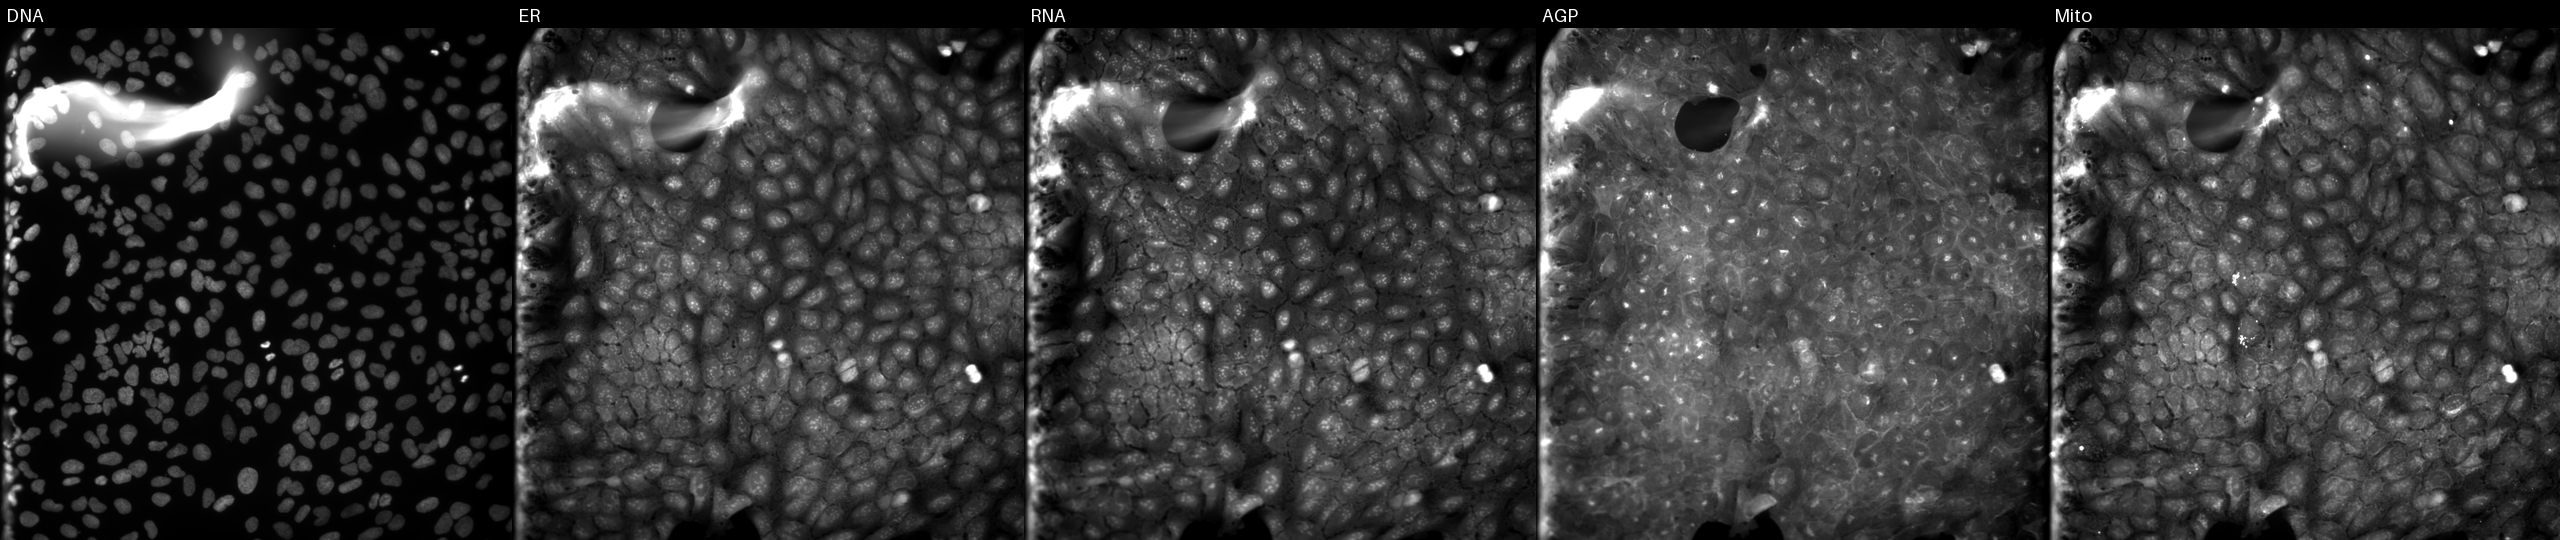
High-content fluorescence microscopy (Cell Painting). Cell line: U2OS. Perturbation: perturbed with a small-molecule compound (InChIKey NQRHAFWMJUMCPI-UHFFFAOYSA-N) (JUMP id JCP2022_060741). The five panels, left to right, show Hoechst 33342, concanavalin A, SYTO 14, phalloidin and WGA, MitoTracker.